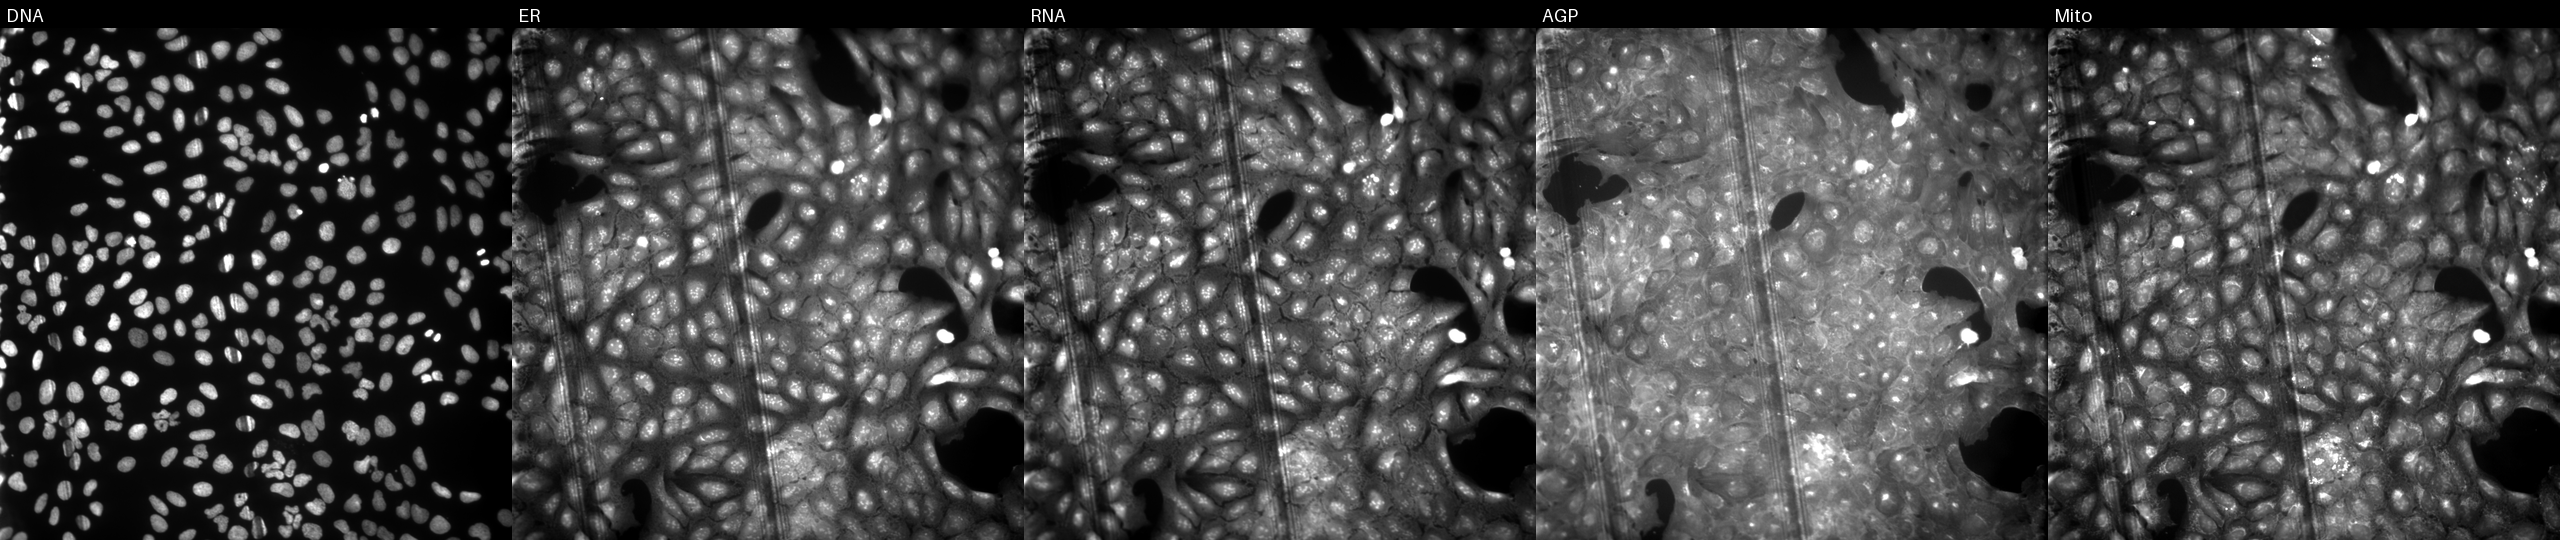
High-content fluorescence microscopy (Cell Painting). Cell line: U2OS. Perturbation: exposed to a small-molecule compound [SMILES: CN(C)S(=O)(=O)N1CCN(c2ccc([N+](=O)[O-])c(NC3CC3)c2)CC1] (JUMP id JCP2022_098102). Panels show, left to right, Hoechst 33342, concanavalin A, SYTO 14, phalloidin and WGA, MitoTracker. Source 9, plate GR00003381, well Z10.